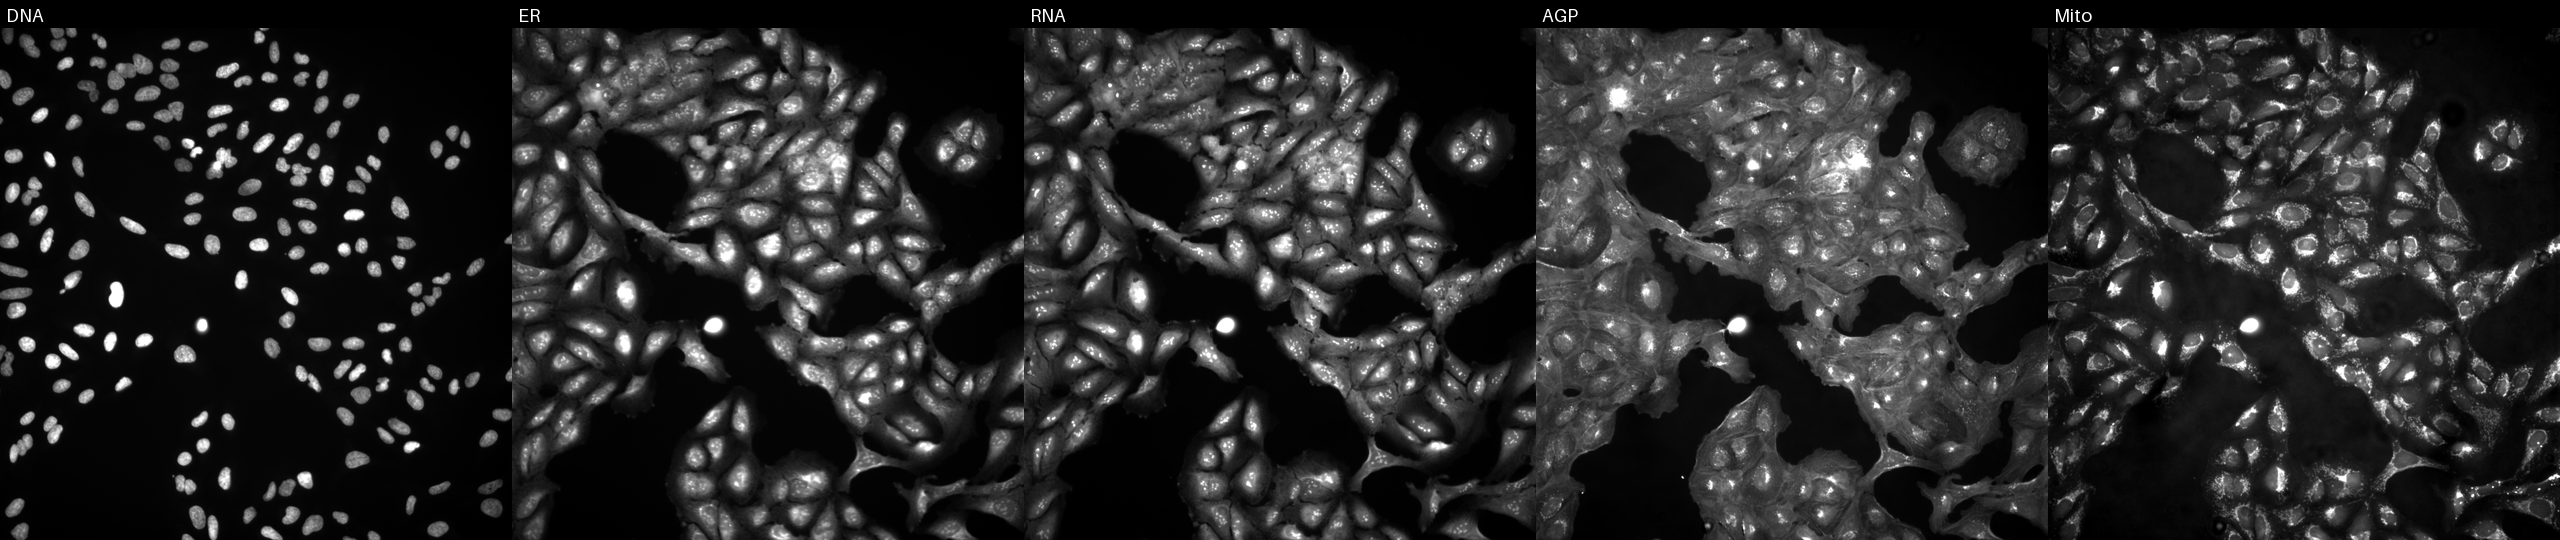
High-content fluorescence microscopy (Cell Painting). Cell line: U2OS. Perturbation: untreated (empty-well control) (JUMP id JCP2022_999999). Channels (left→right): Hoechst 33342, concanavalin A, SYTO 14, phalloidin and WGA, MitoTracker. Source 4, plate BR00123946, well N07.